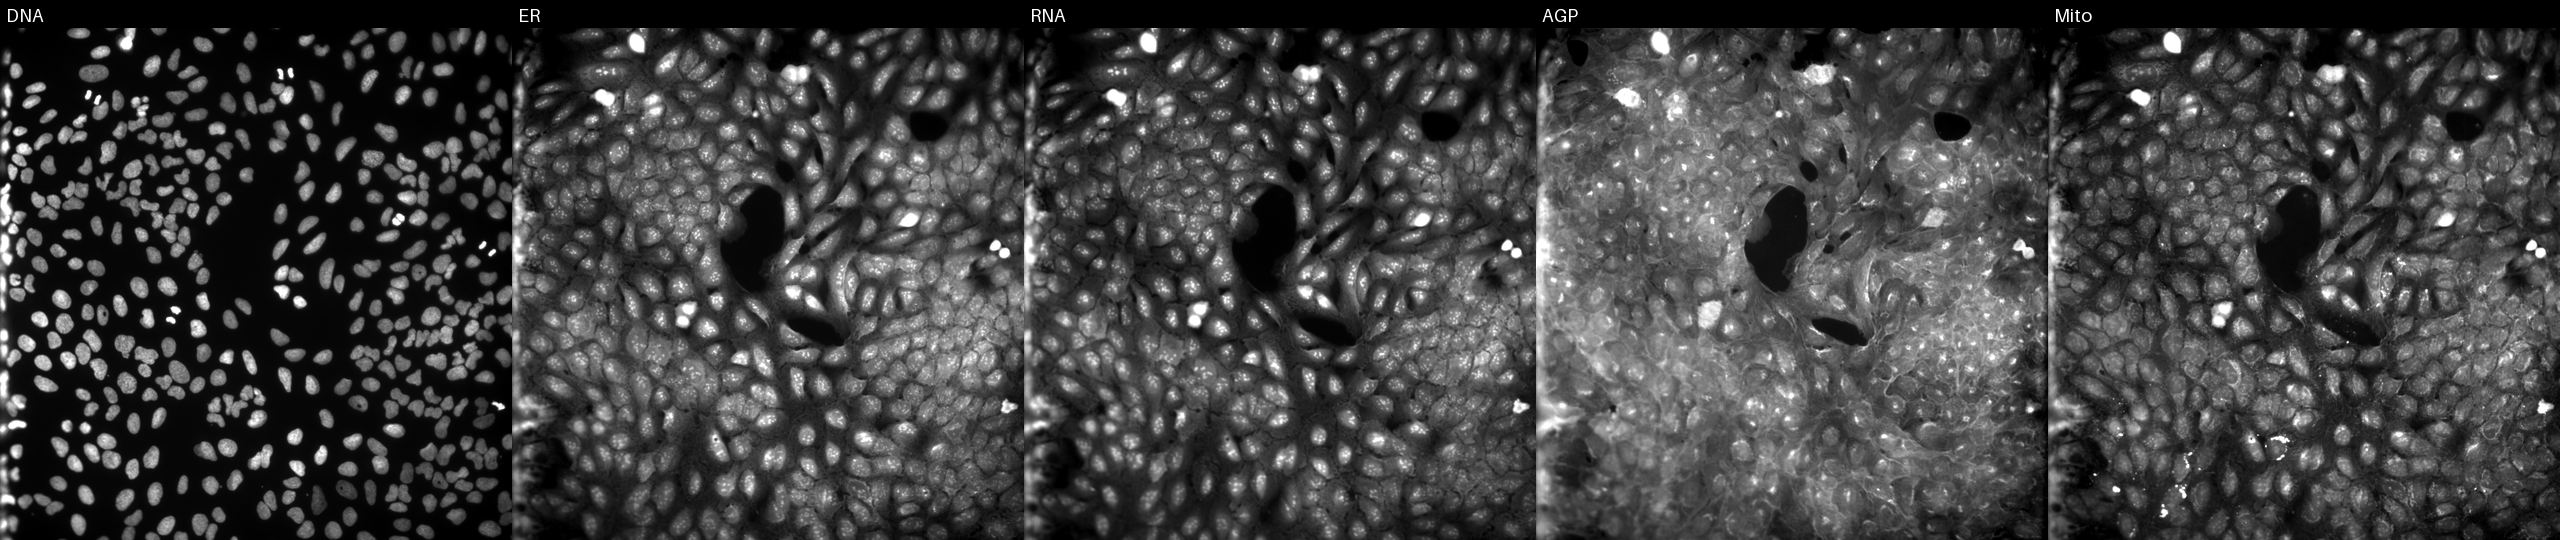
Five-channel Cell Painting image of U2OS cells treated with a small-molecule compound. The five panels, left to right, show Hoechst 33342, concanavalin A, SYTO 14, phalloidin and WGA, MitoTracker.